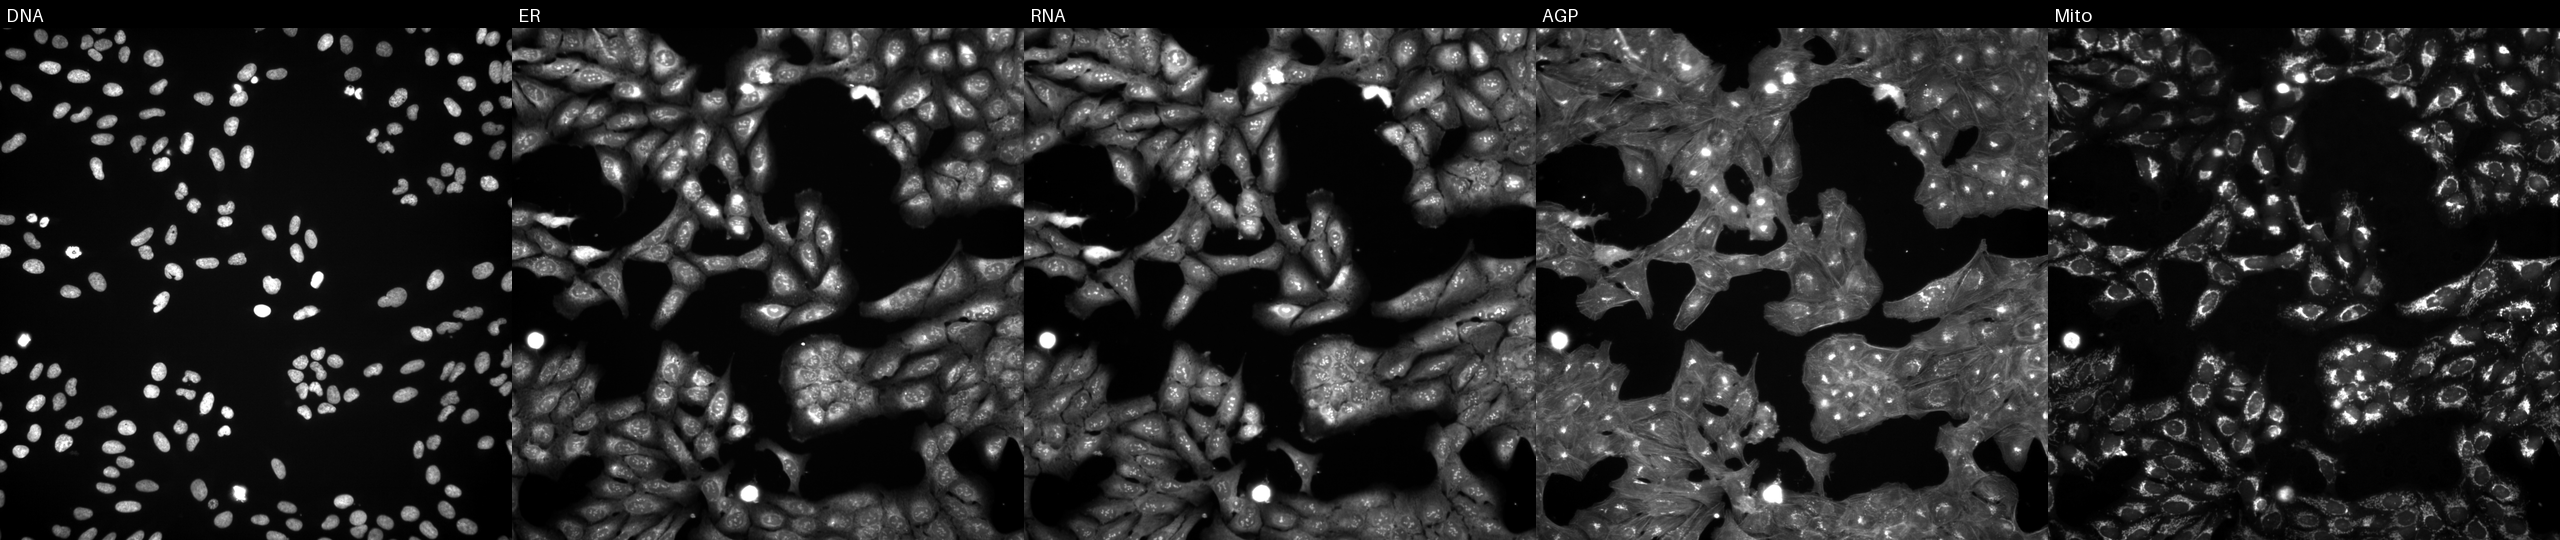
This image strip shows the five Cell Painting channels for a single field of U2OS cells in an empty control well (no perturbation). The five panels, left to right, show DNA, ER, RNA, AGP, and Mito.